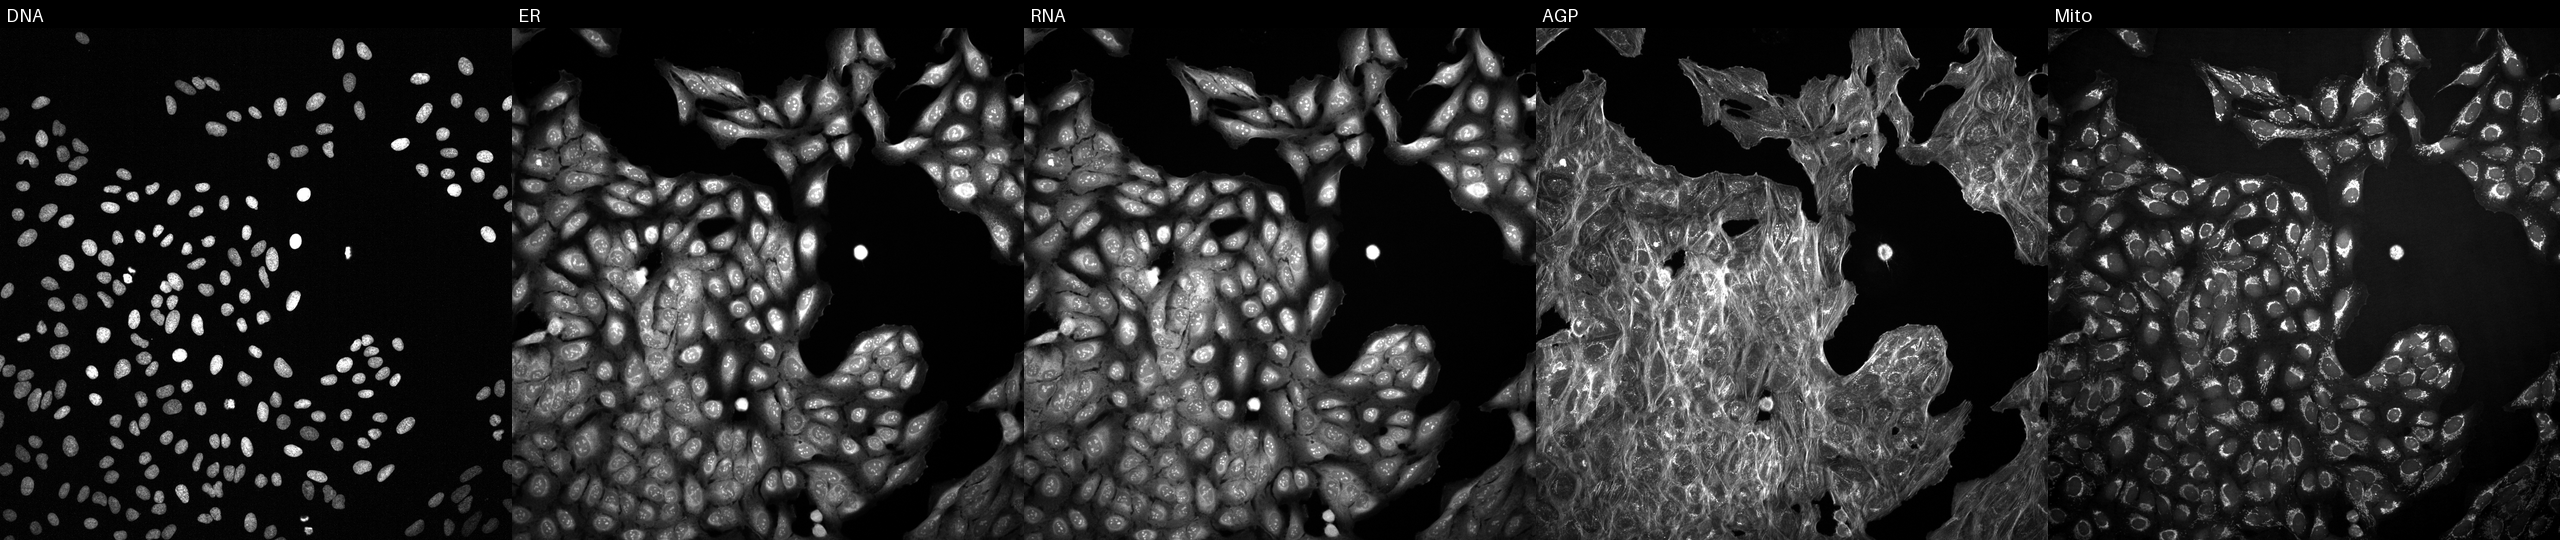
Panels show, left to right, DNA (nuclei); ER (endoplasmic reticulum); RNA (nucleoli and cytoplasmic RNA); AGP (actin cytoskeleton, Golgi, and plasma membrane); Mito (mitochondria). U2OS osteosarcoma cells perturbed with a small-molecule compound. Cell Painting assay, JUMP-CP dataset. Source 2, plate 1053601763, well F09.